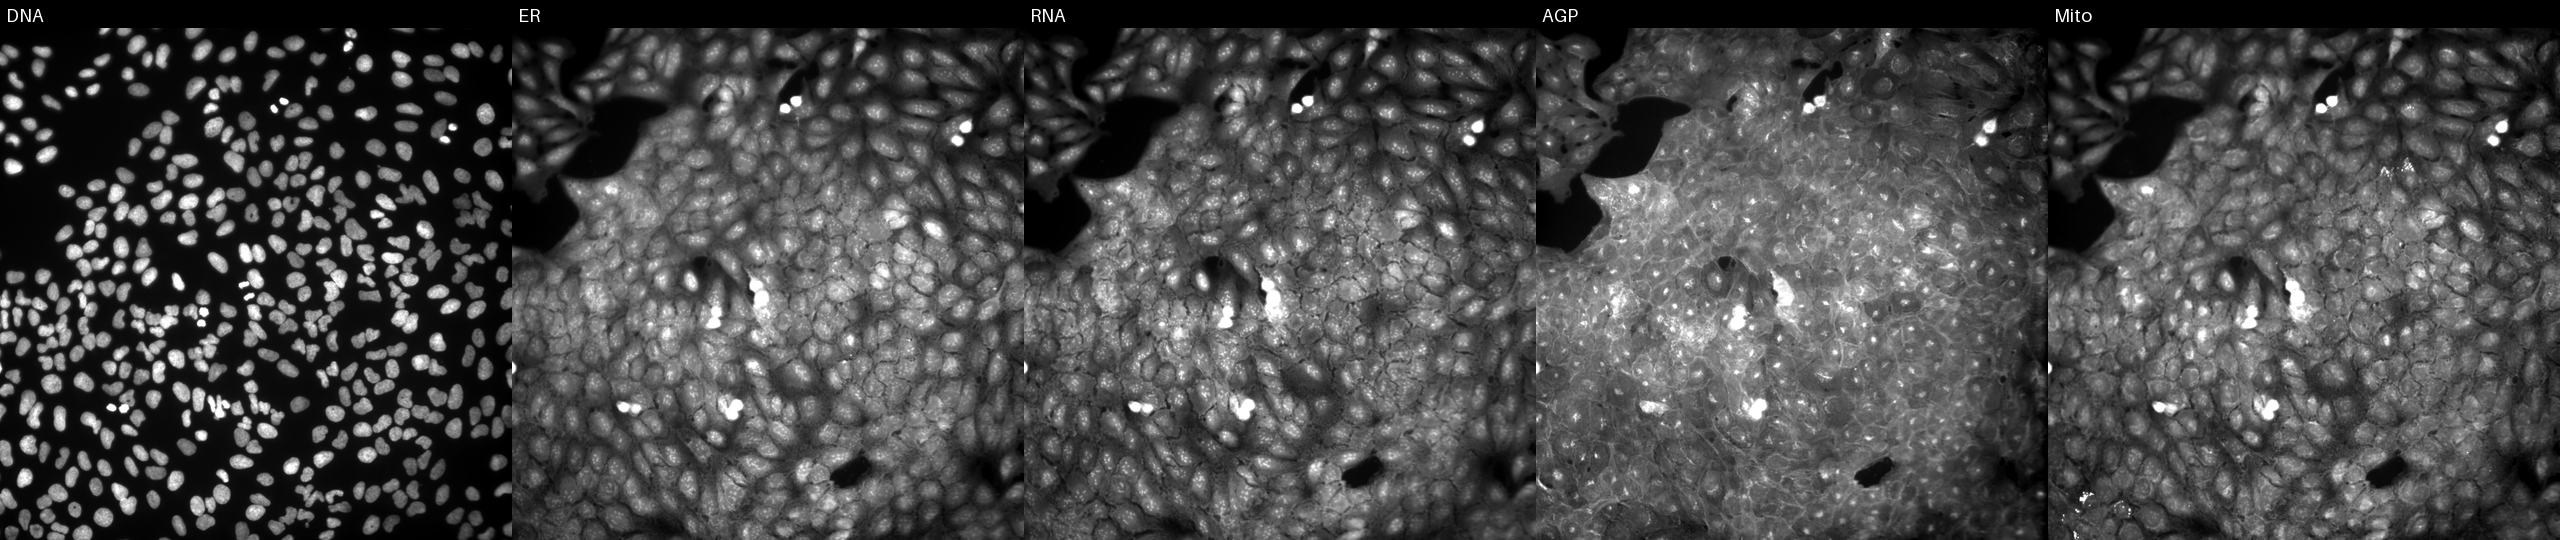
U2OS cells, Cell Painting assay, perturbed with a small-molecule compound (InChIKey AYFDJVUCZAHQPT-UHFFFAOYSA-N) [SMILES: O=C1c2ccc([N+](=O)[O-])cc2S(=O)(=O)N1Cc1ccccc1] (JUMP id JCP2022_004609). From left to right: DNA, ER, RNA, AGP, and Mito. Each panel is percentile-stretched 16-bit fluorescence. Source 9, plate GR00003381, well AF40.